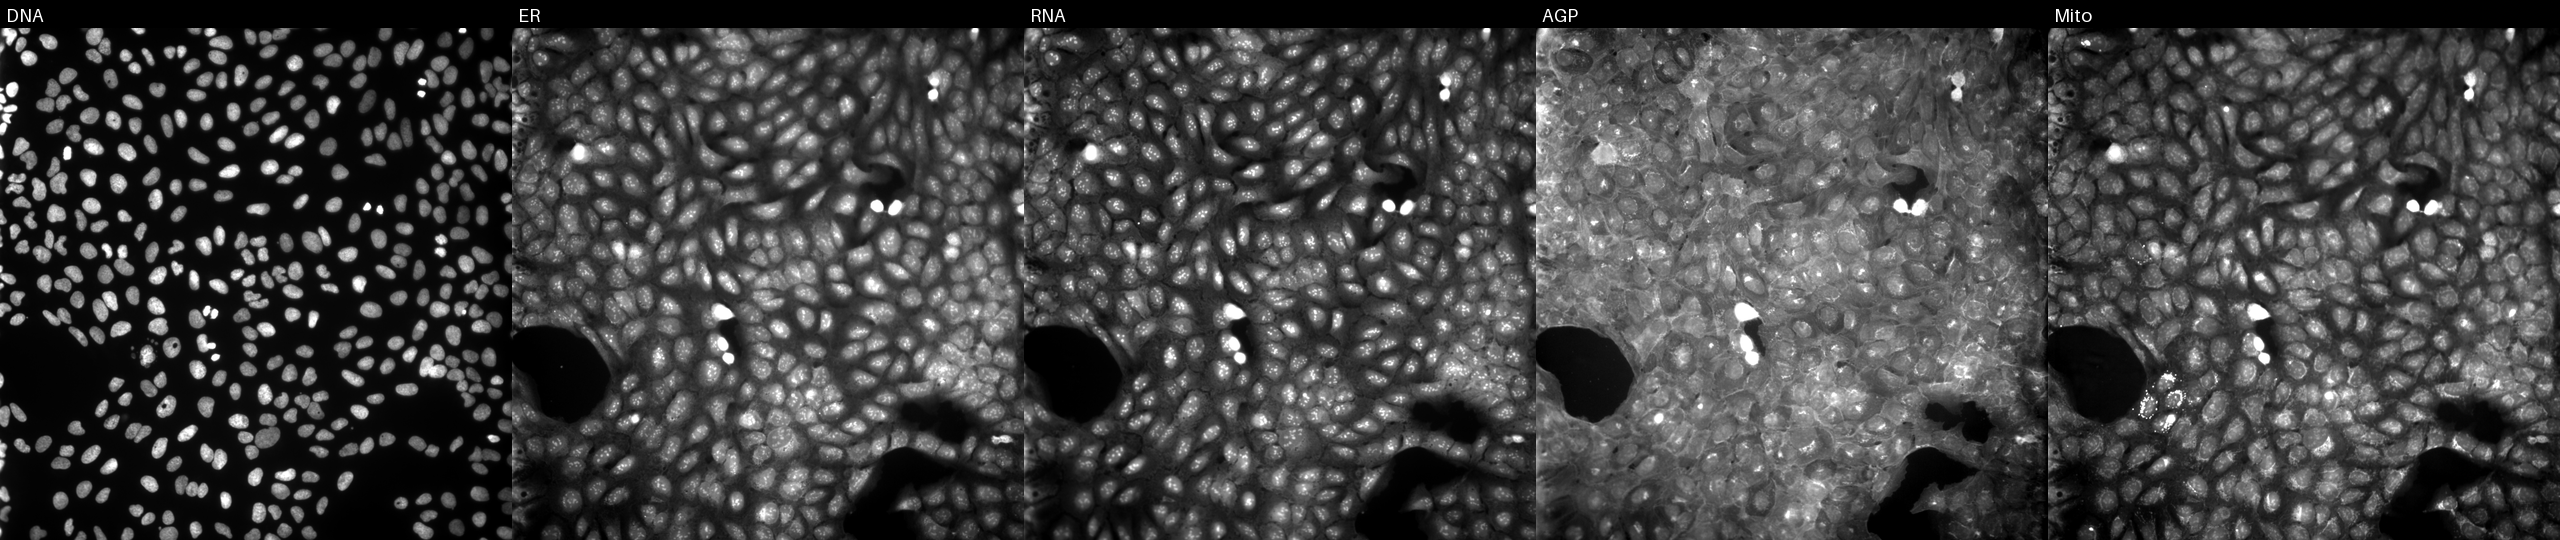
High-content fluorescence microscopy (Cell Painting). Cell line: U2OS. Perturbation: exposed to a small-molecule compound (InChIKey IQKFLSWXXDACCD-UHFFFAOYSA-N). Channels (left→right): DNA, ER, RNA, AGP, and Mito. Source 9, plate GR00003382, well Y13.